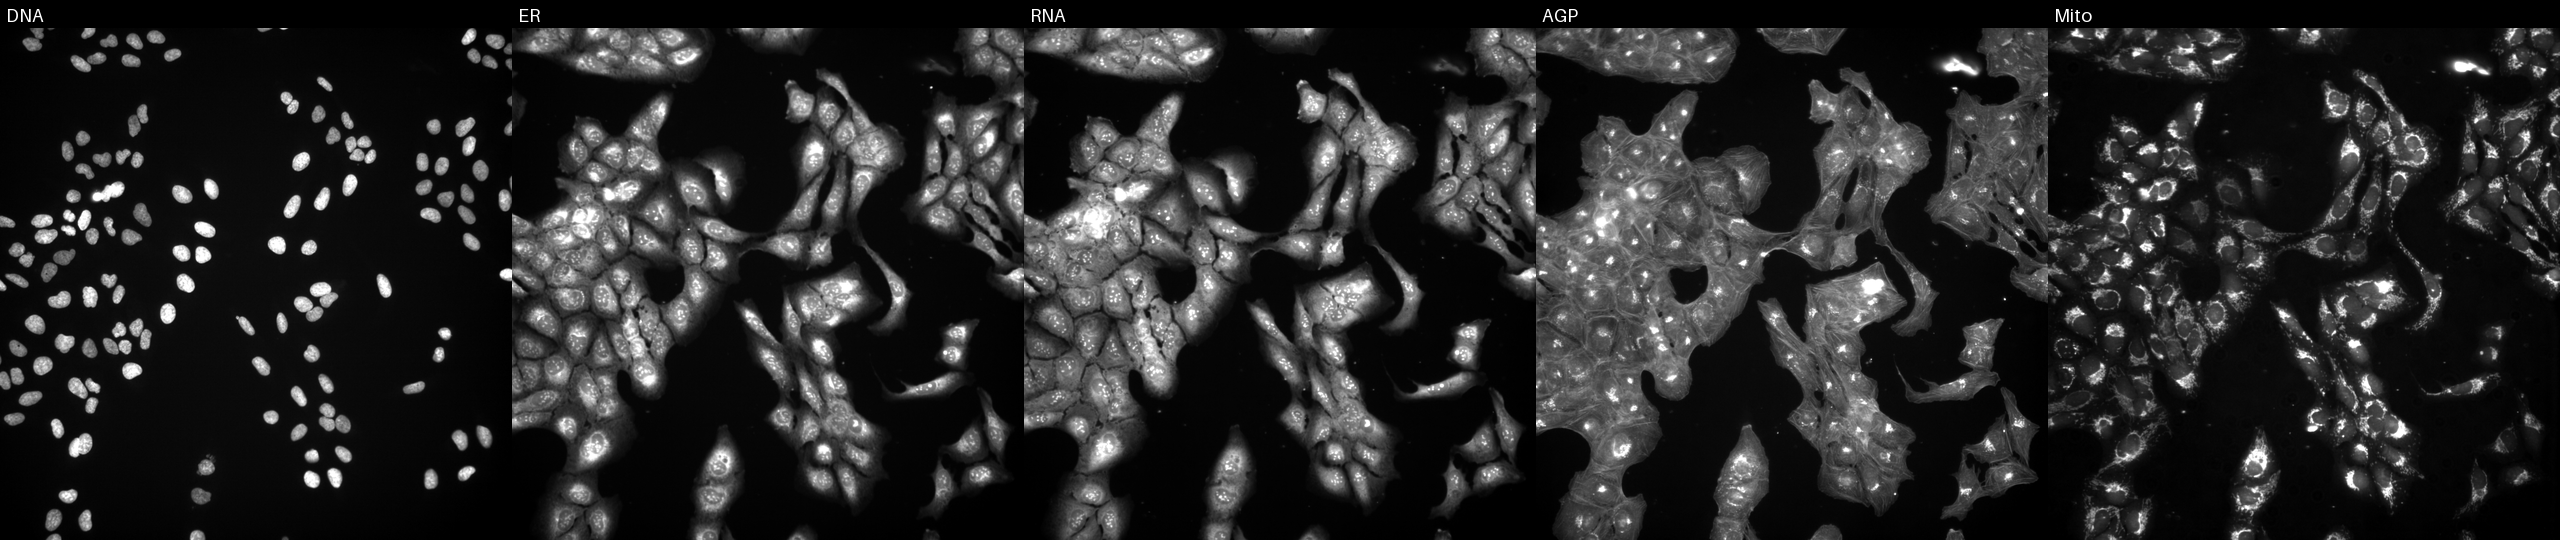
Five-channel Cell Painting image of U2OS cells treated with a small-molecule compound (InChIKey GVJHHUAWPYXKBD-UHFFFAOYSA-N) [SMILES: Cc1c(C)c2c(c(C)c1O)CCC(C)(CCCC(C)CCCC(C)CCCC(C)C)O2] (JUMP id JCP2022_028032). From left to right: DNA, ER, RNA, AGP, and Mito.